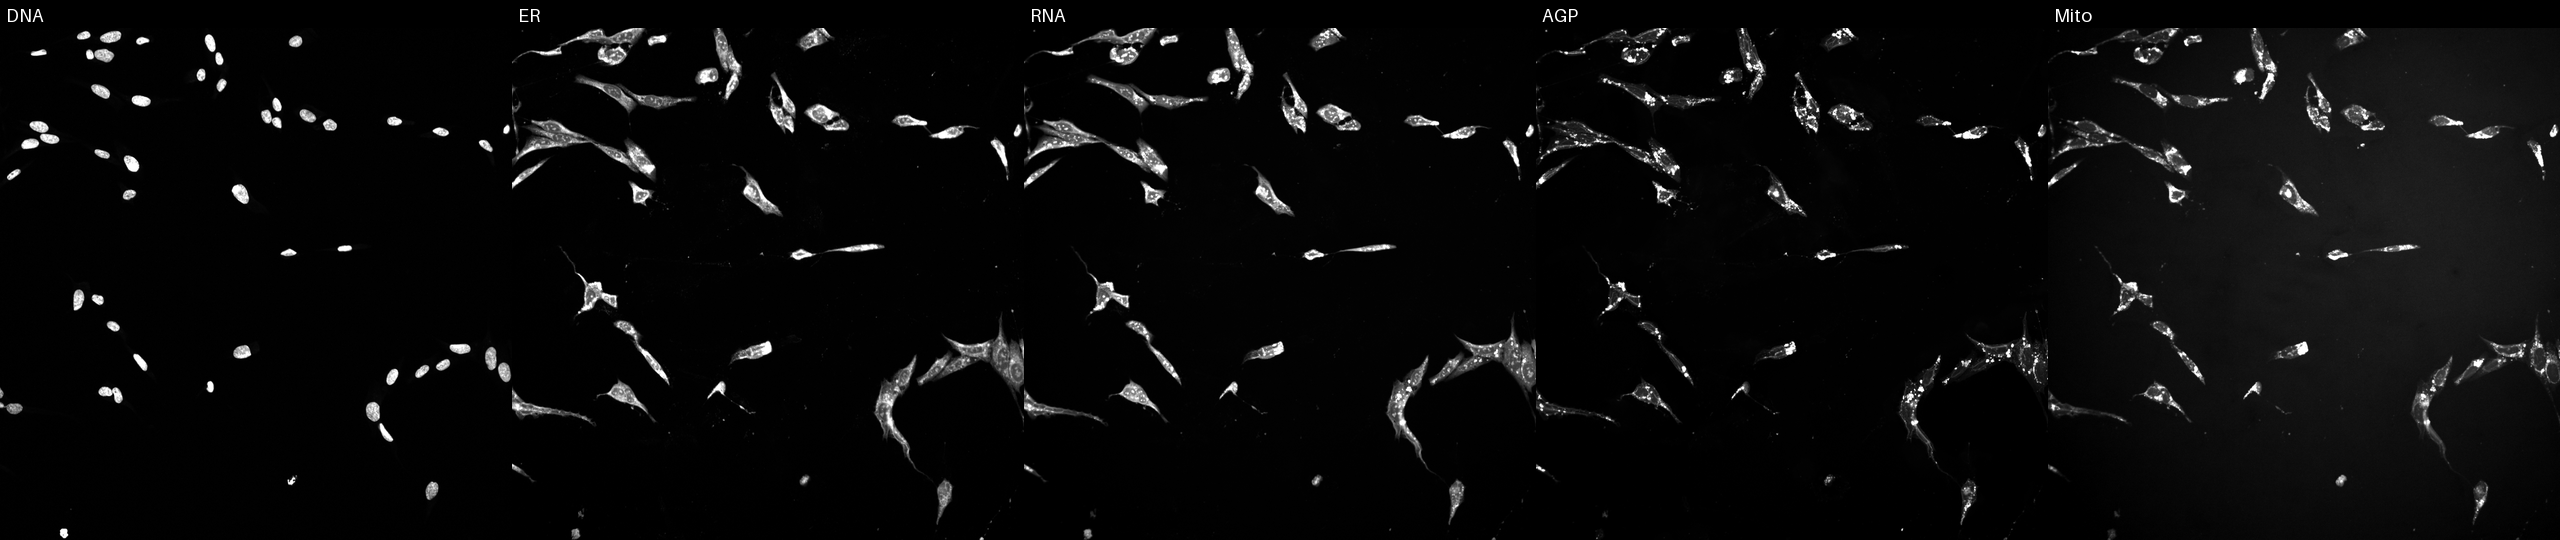
This image strip shows the five Cell Painting channels for a single field of U2OS cells exposed to a small-molecule compound. The five panels, left to right, show Hoechst 33342, concanavalin A, SYTO 14, phalloidin and WGA, MitoTracker. Source 10, plate Dest210803-153958, well M05.